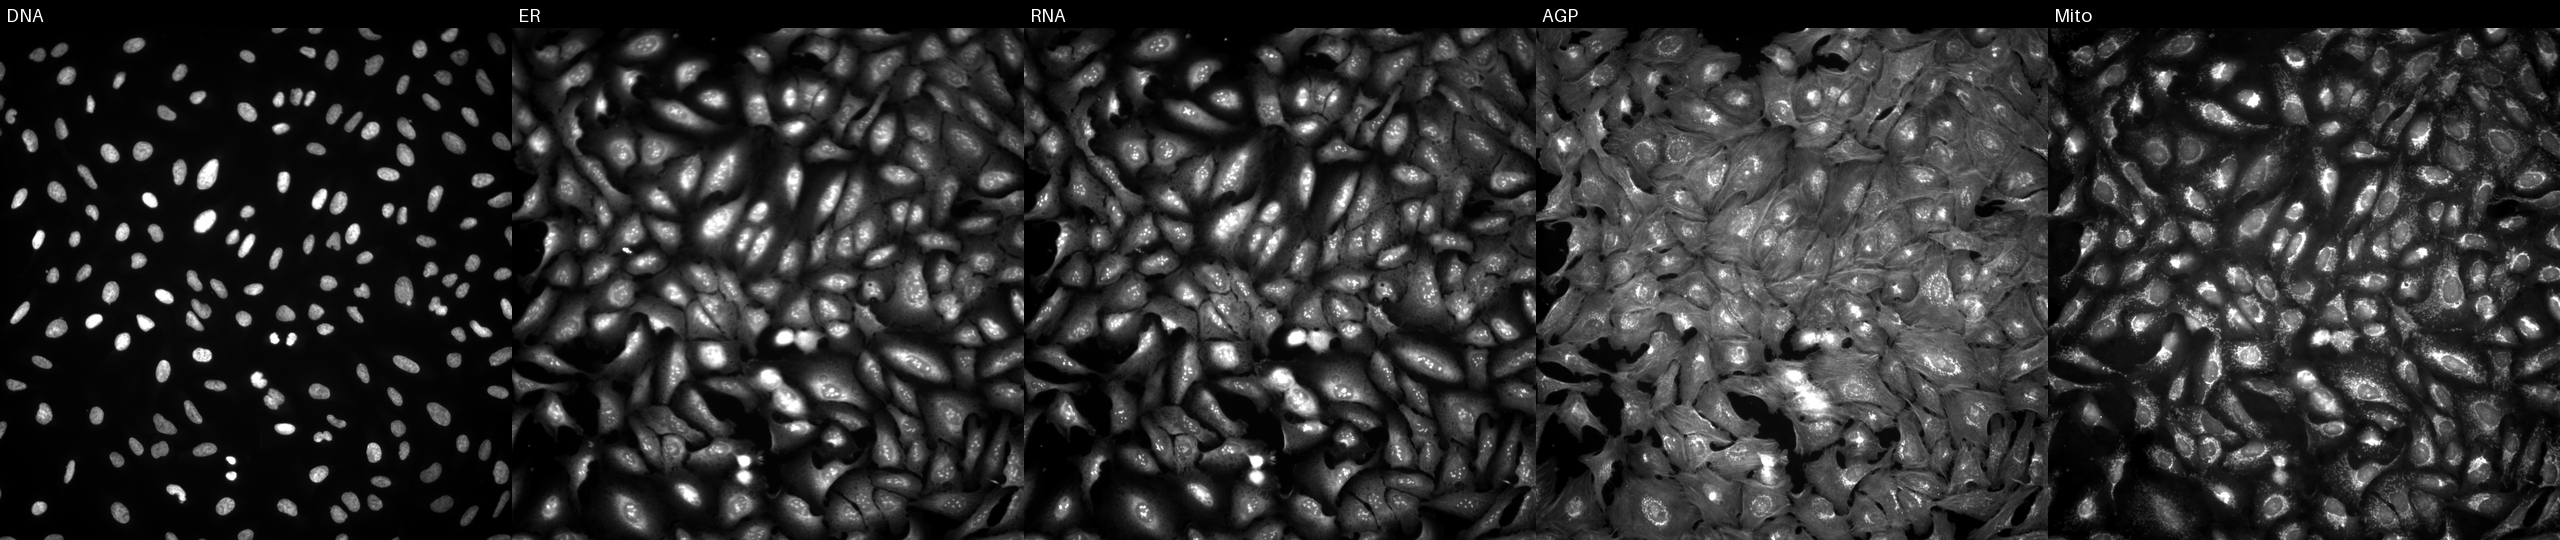
Five-channel Cell Painting image of U2OS cells transduced with an ORF construct for DUSP22 (JUMP id JCP2022_903529). Panels show, left to right, DNA, ER, RNA, AGP, and Mito. Source 4, plate BR00124784, well B06.